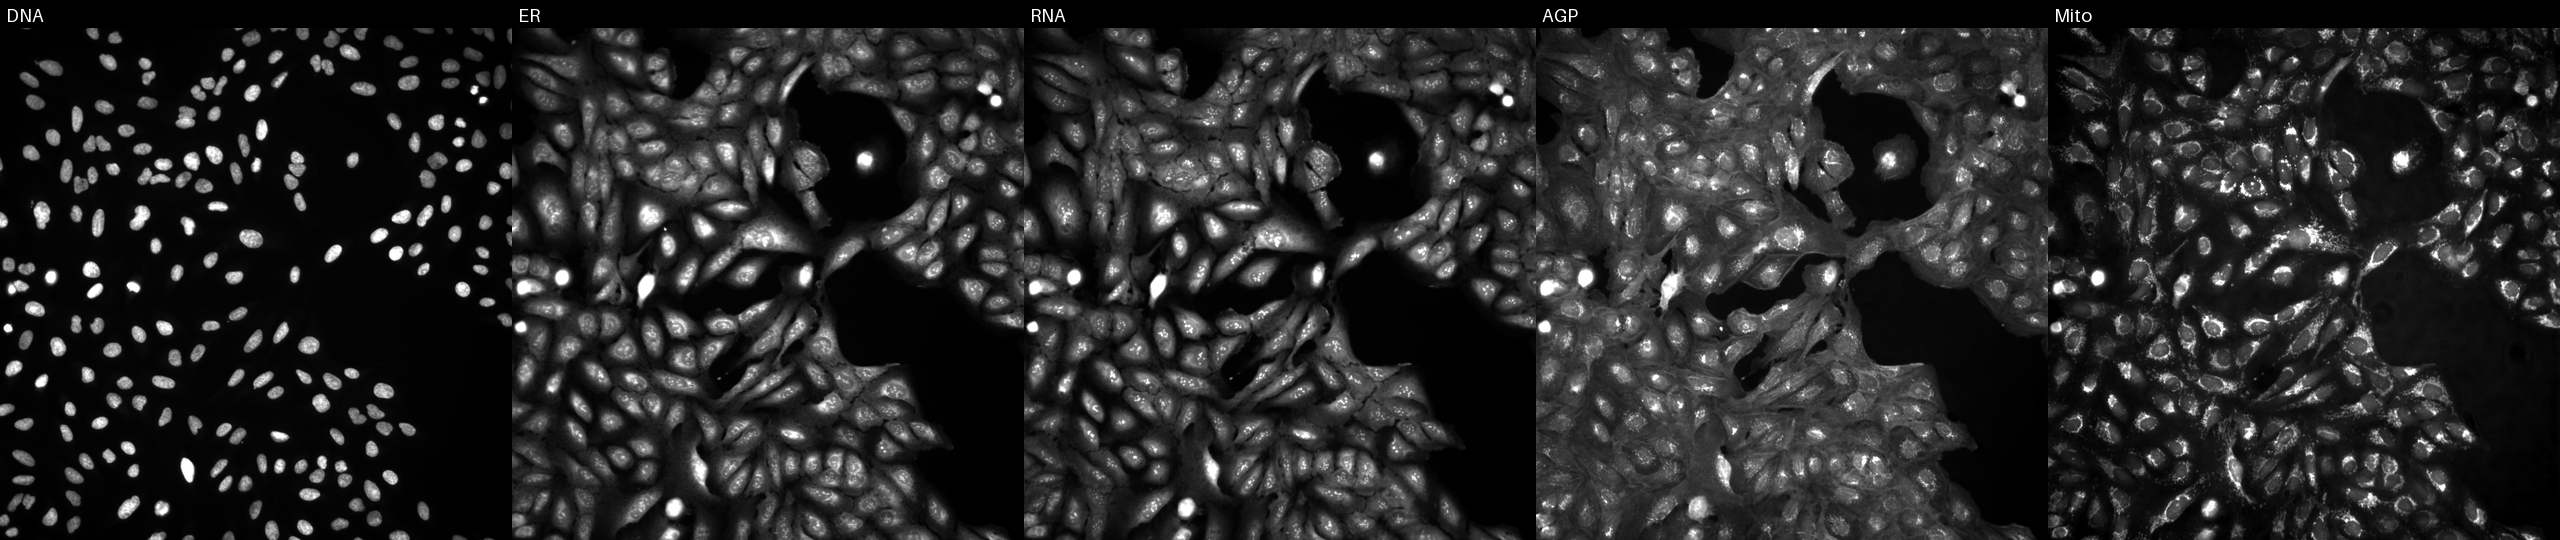
High-content fluorescence microscopy (Cell Painting). Cell line: U2OS. Perturbation: untreated (empty-well control). Panels show, left to right, DNA, ER, RNA, AGP, and Mito.